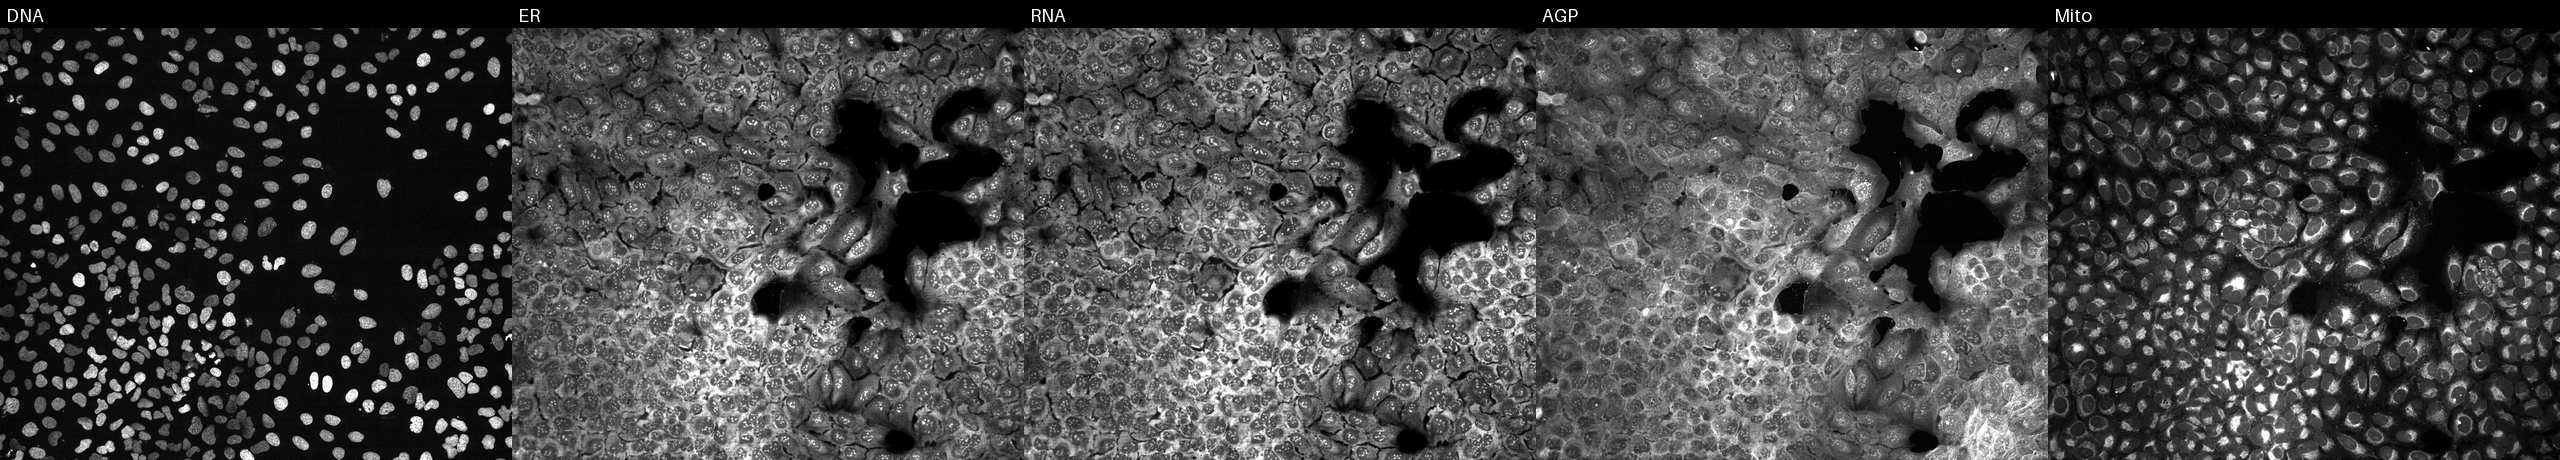
Channels (left→right): DNA, ER, RNA, AGP, and Mito. U2OS osteosarcoma cells CRISPR-edited to disrupt PARG. Cell Painting assay, JUMP-CP dataset.